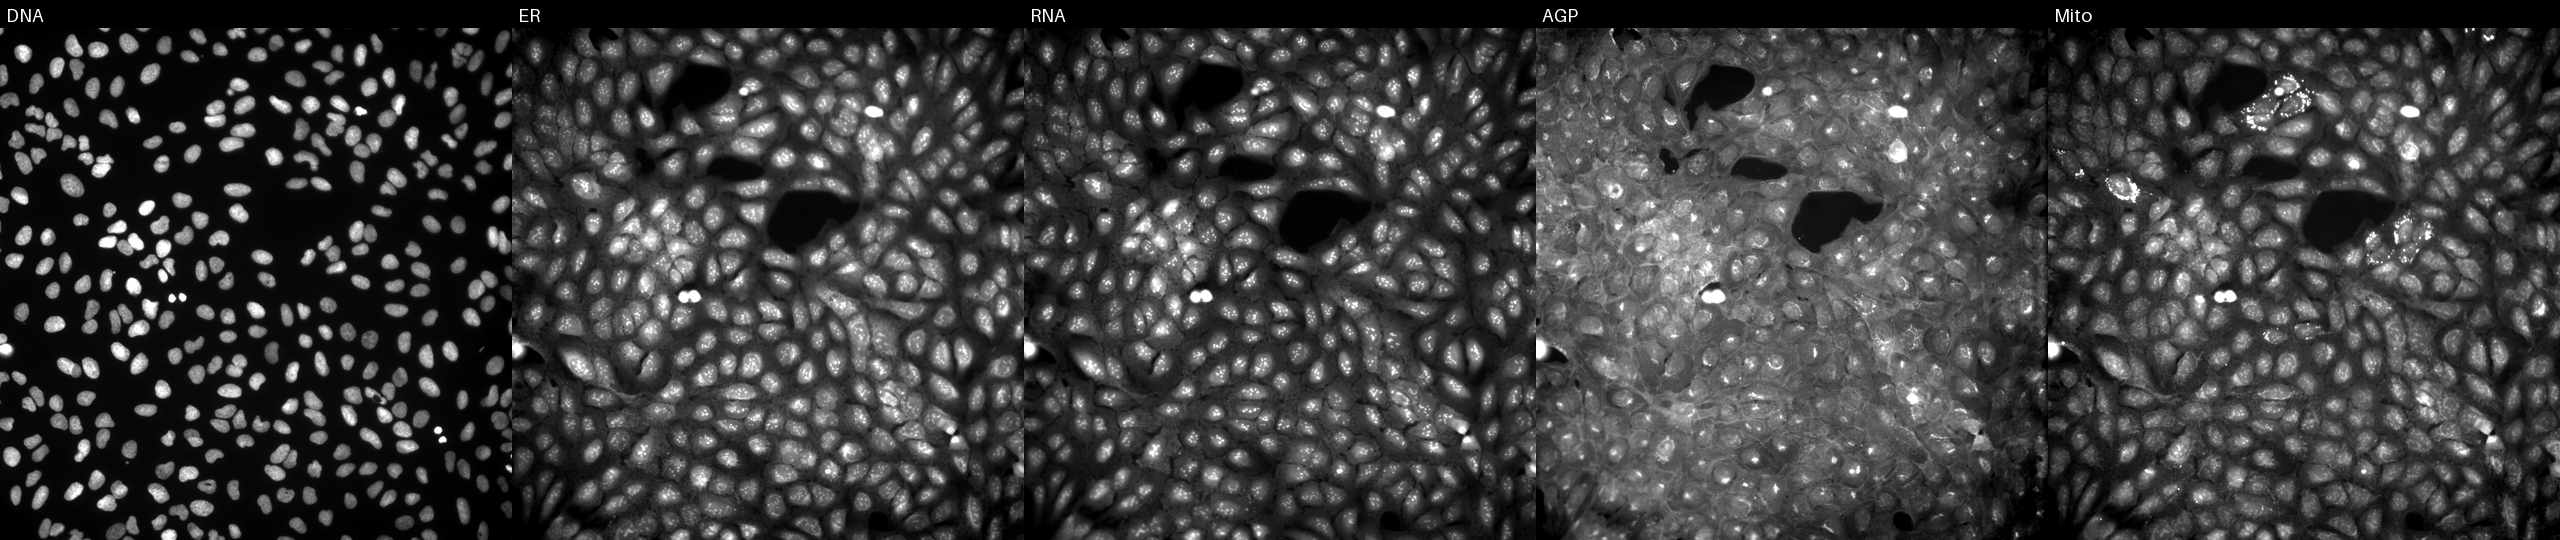
U2OS cells, Cell Painting assay, exposed to a small-molecule compound (InChIKey UAXPANBUCMSWKF-UHFFFAOYSA-N) [SMILES: CC(C)c1ccc(C(=O)CSc2n[nH]c(-c3ccncc3)n2)cc1]. Channels (left→right): DNA (nuclei); ER (endoplasmic reticulum); RNA (nucleoli and cytoplasmic RNA); AGP (actin cytoskeleton, Golgi, and plasma membrane); Mito (mitochondria). Each panel is percentile-stretched 16-bit fluorescence.